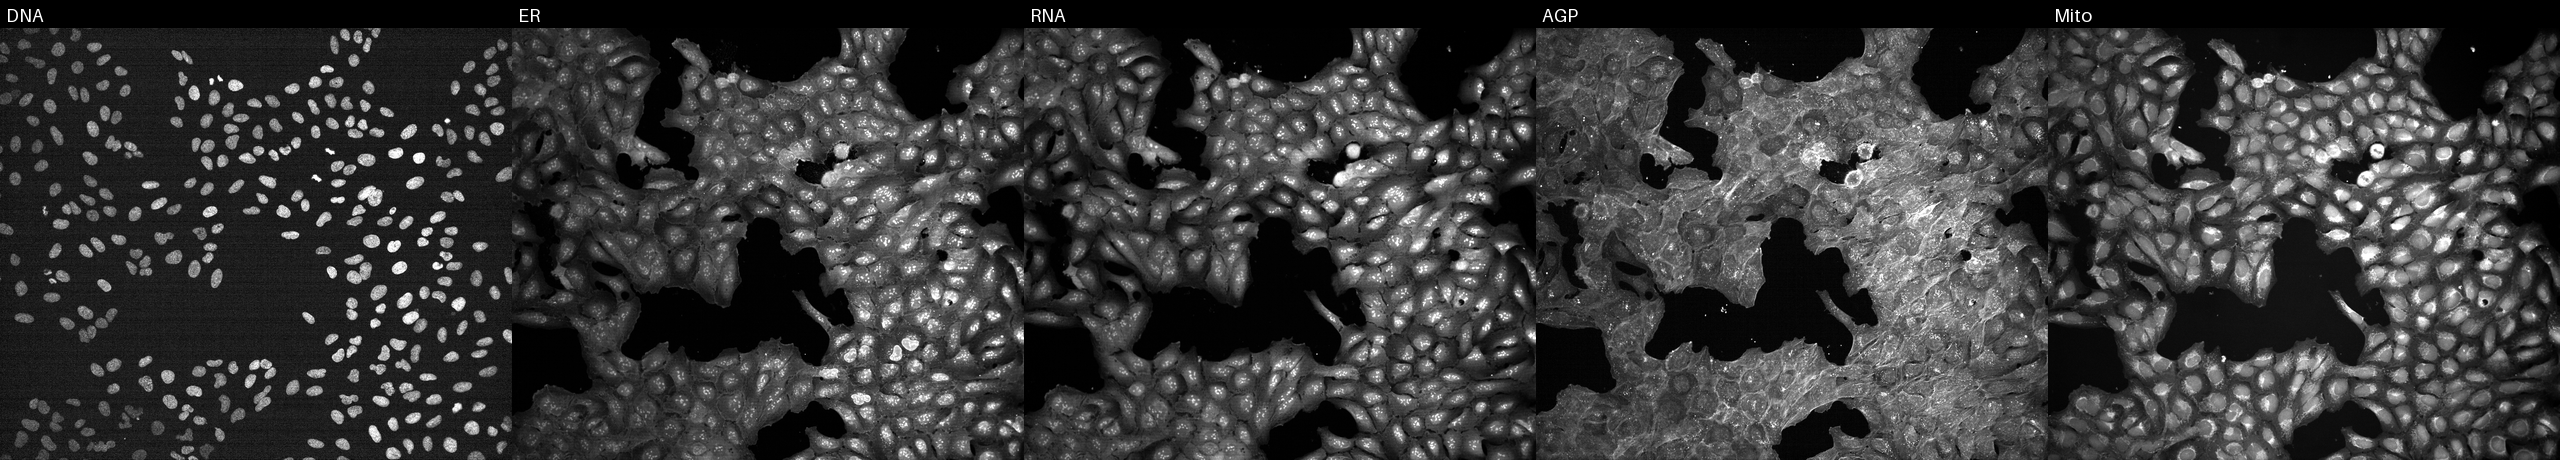
Five-channel Cell Painting image of U2OS cells exposed to DMSO alone as a negative control (JUMP id JCP2022_033924). Panels show, left to right, DNA (nuclei); ER (endoplasmic reticulum); RNA (nucleoli and cytoplasmic RNA); AGP (actin cytoskeleton, Golgi, and plasma membrane); Mito (mitochondria).